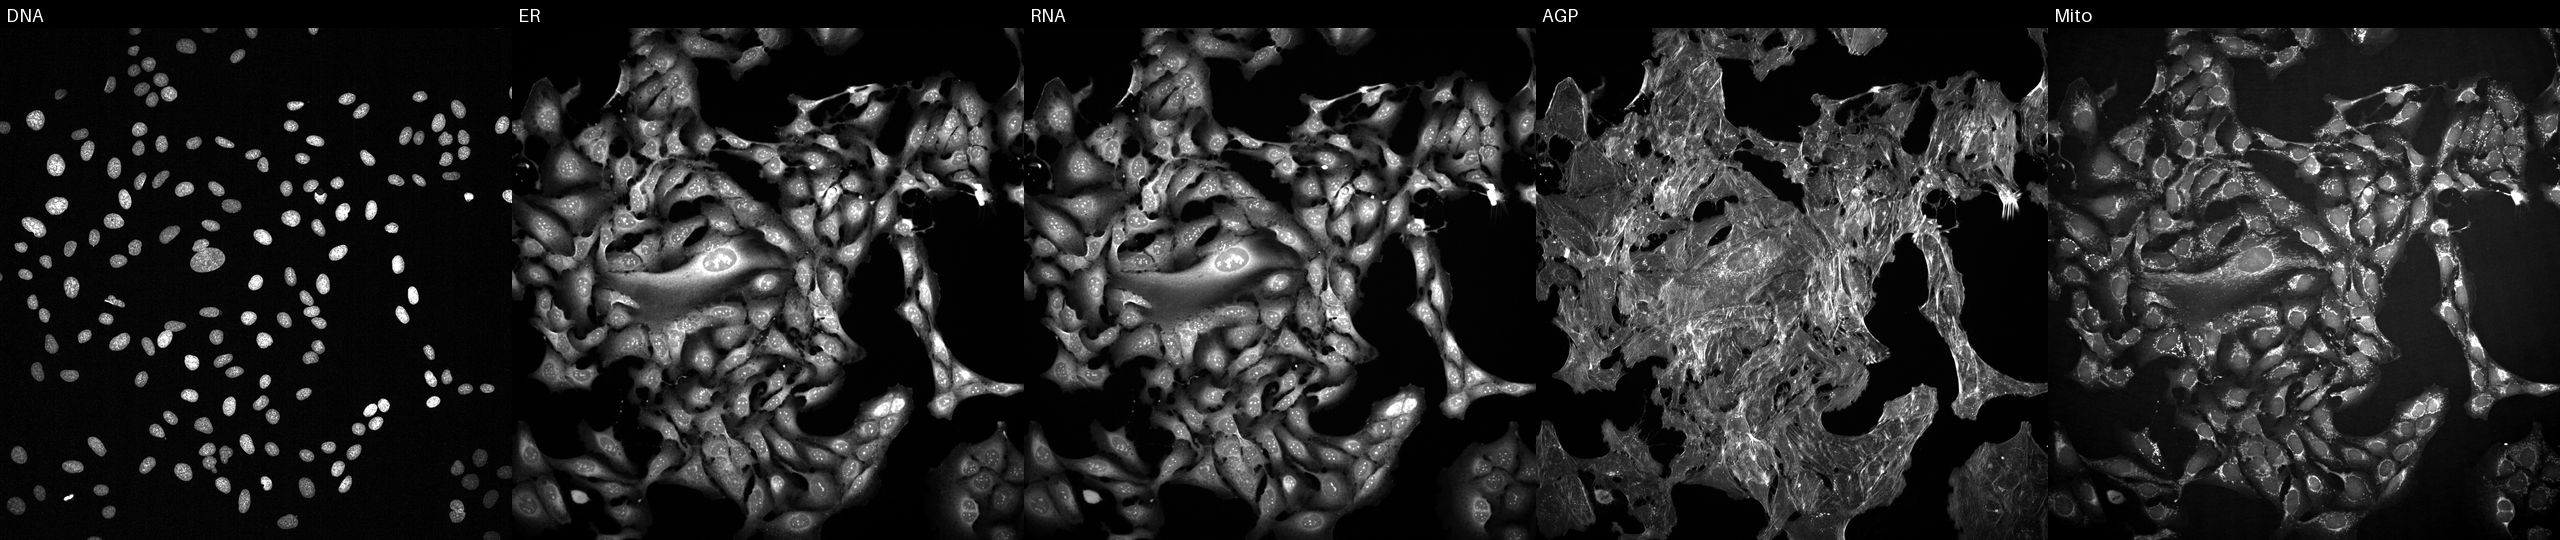
Five-channel Cell Painting image of U2OS cells treated with a small-molecule compound (JUMP id JCP2022_022359). Channels (left→right): DNA (nuclei); ER (endoplasmic reticulum); RNA (nucleoli and cytoplasmic RNA); AGP (actin cytoskeleton, Golgi, and plasma membrane); Mito (mitochondria).